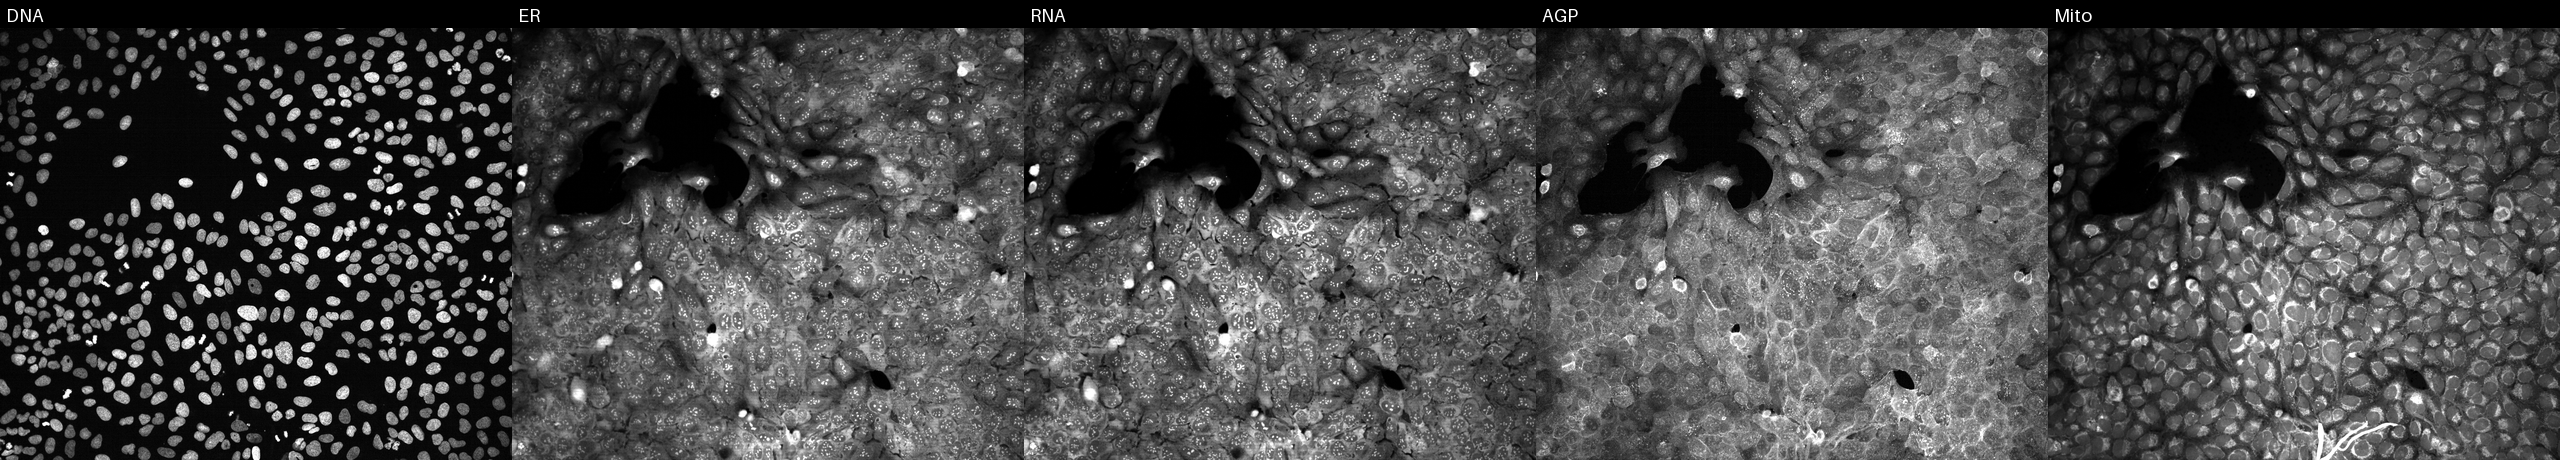
U2OS cells, Cell Painting assay, exposed to the positive-control compound dexamethasone (JUMP id JCP2022_025848). From left to right: Hoechst 33342, concanavalin A, SYTO 14, phalloidin and WGA, MitoTracker. Each panel is percentile-stretched 16-bit fluorescence.